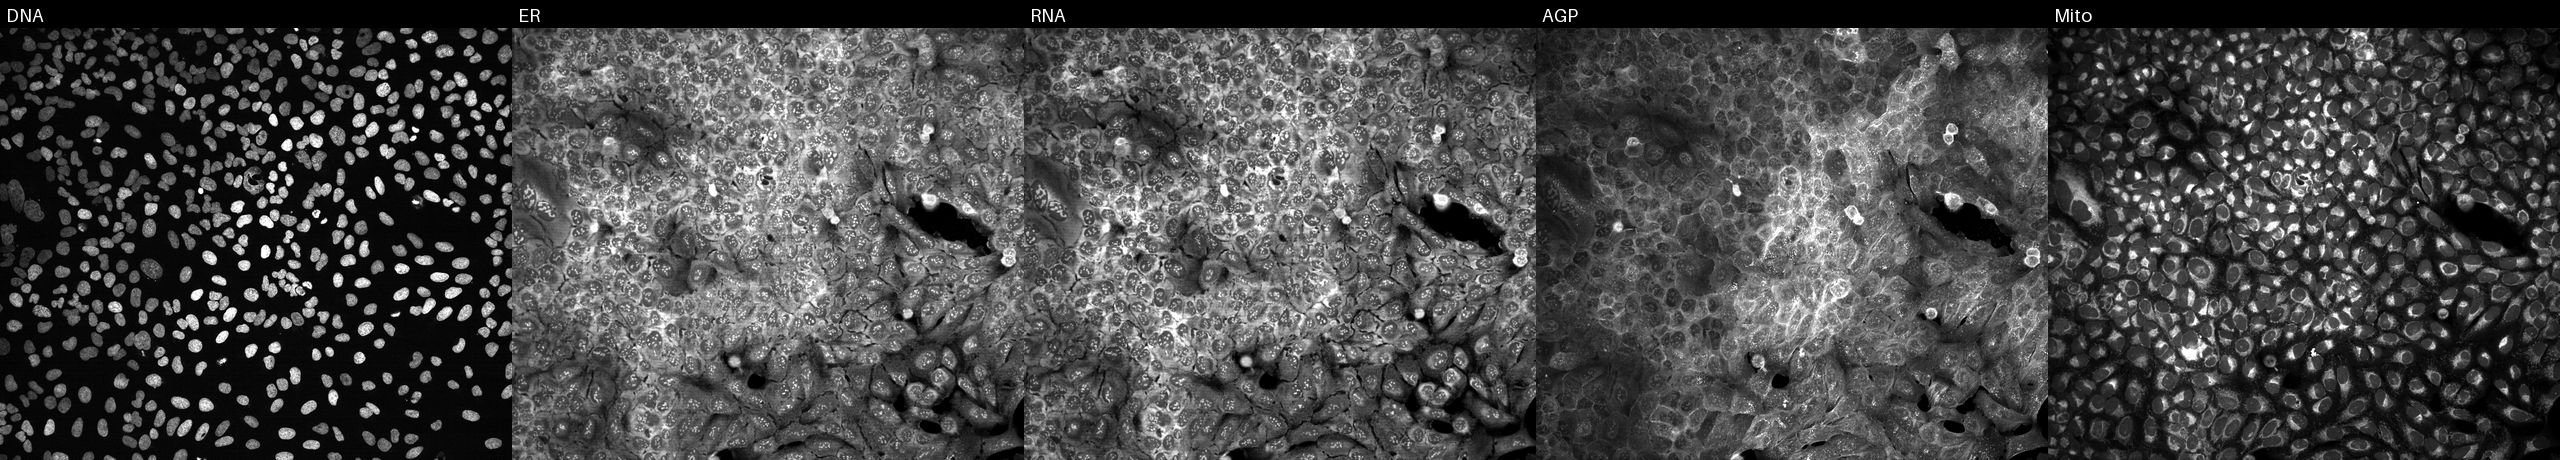
The five panels, left to right, show DNA, ER, RNA, AGP, and Mito. U2OS osteosarcoma cells CRISPR-edited to disrupt ATG4B. Cell Painting assay, JUMP-CP dataset. Source 13, plate CP-CC9-R6-19, well N17.